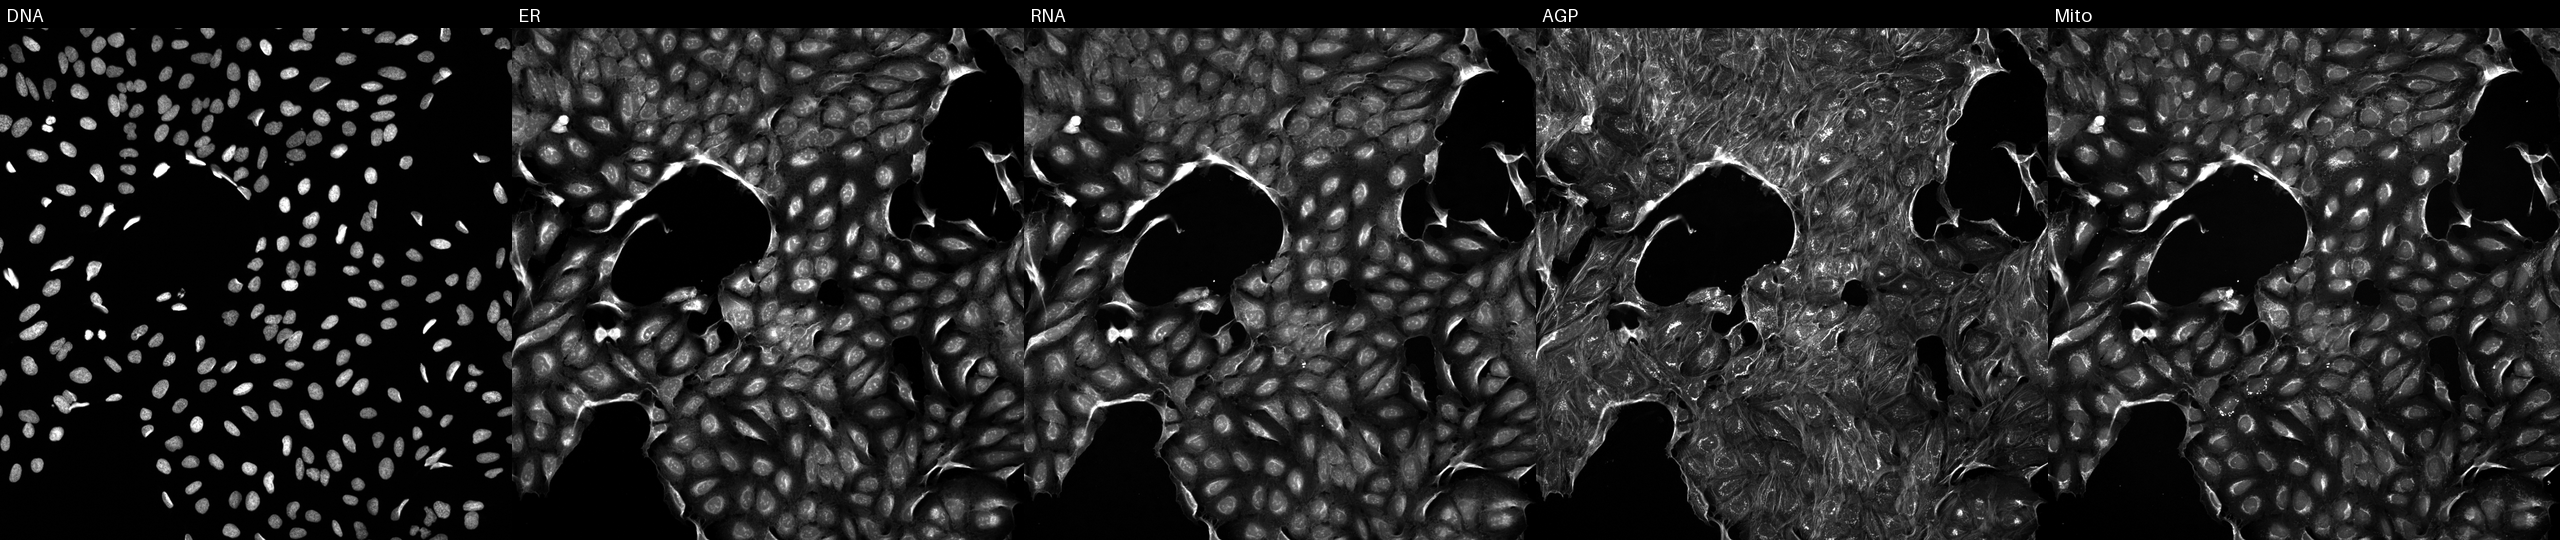
JUMP Cell Painting — COMPOUND plate. U2OS cells perturbed with a small-molecule compound. From left to right: DNA (nuclei); ER (endoplasmic reticulum); RNA (nucleoli and cytoplasmic RNA); AGP (actin cytoskeleton, Golgi, and plasma membrane); Mito (mitochondria).